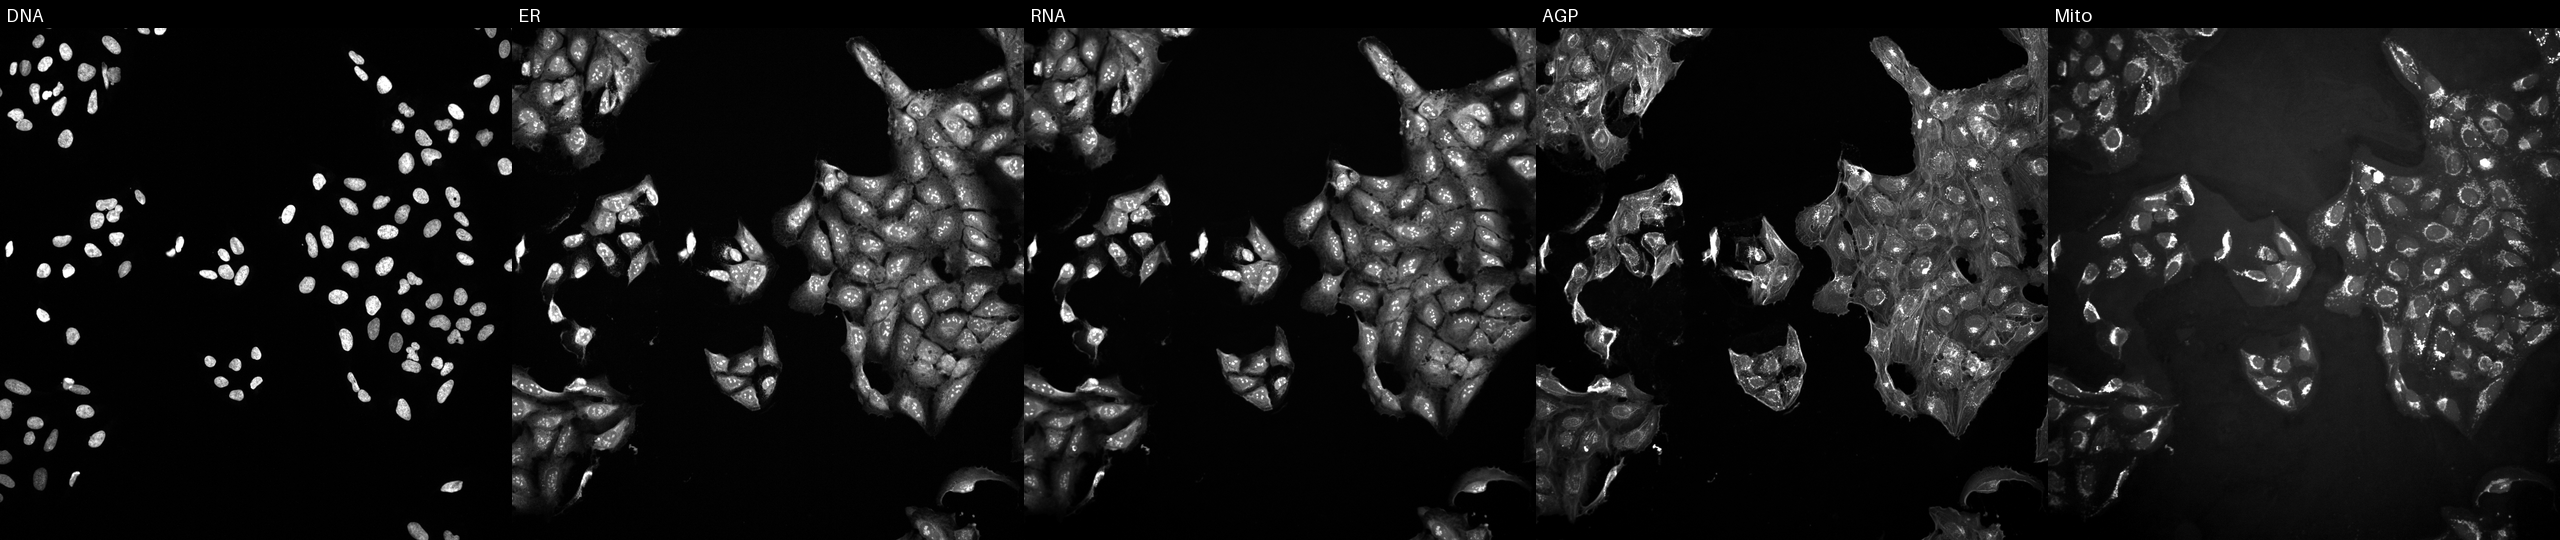
This image strip shows the five Cell Painting channels for a single field of U2OS cells in an empty control well (no perturbation) (JUMP id JCP2022_999999). From left to right: Hoechst 33342, concanavalin A, SYTO 14, phalloidin and WGA, MitoTracker. Source 10, plate Dest210531-152149, well C03.